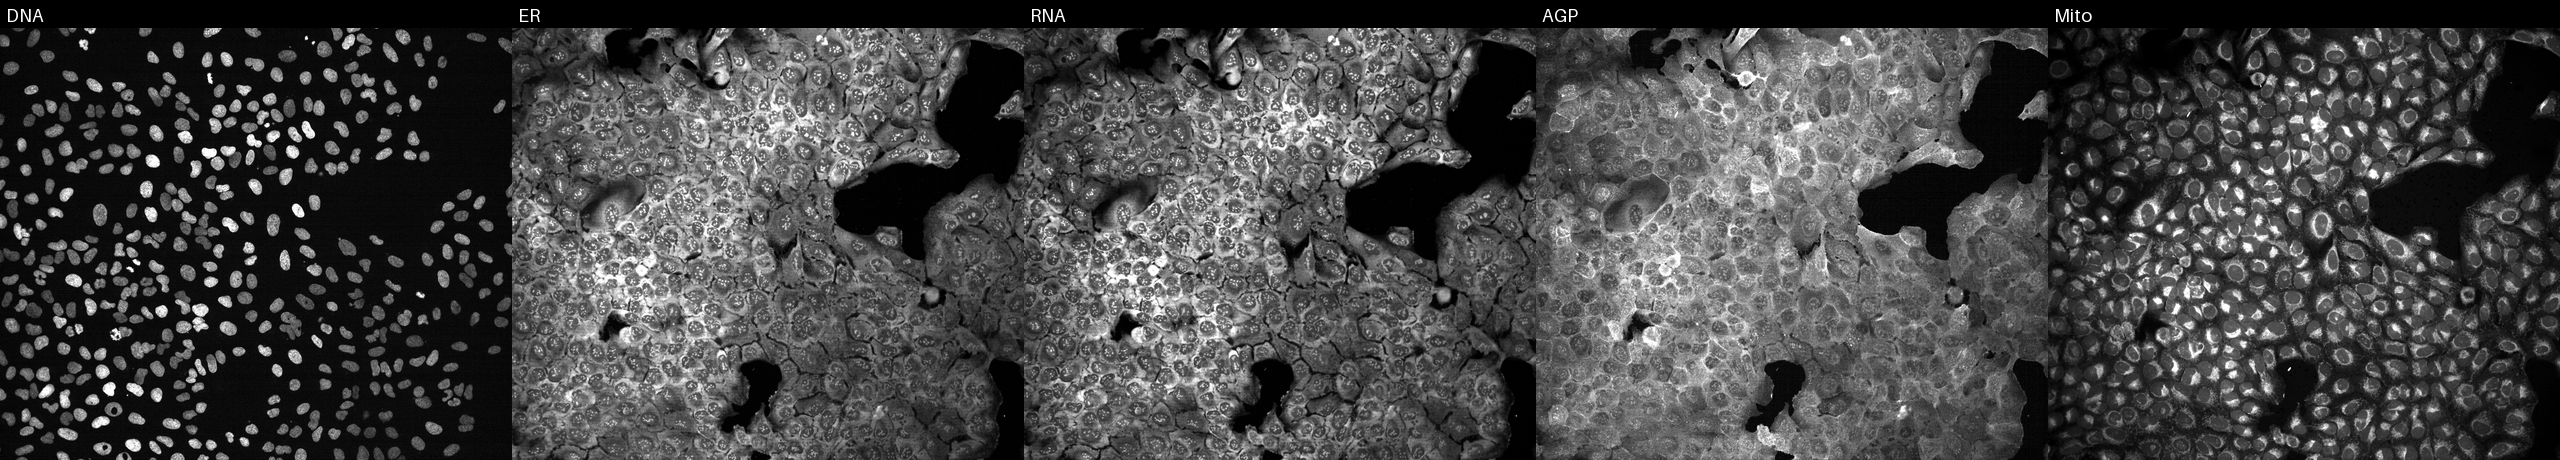
JUMP Cell Painting — CRISPR plate. U2OS cells following CRISPR knockout of MLH3. From left to right: DNA, ER, RNA, AGP, and Mito.